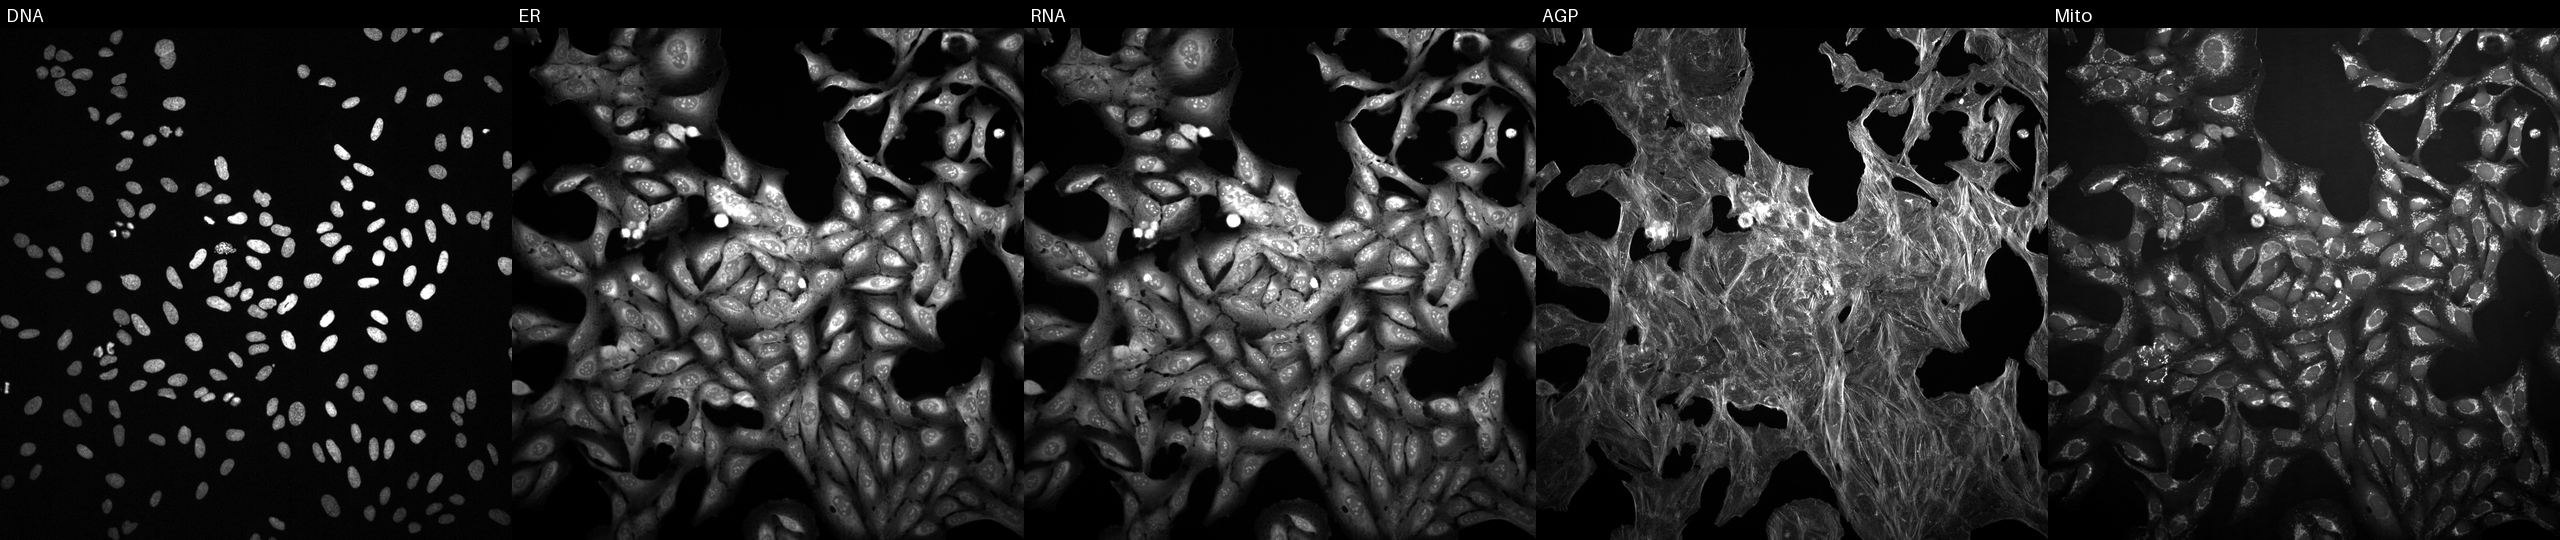
This image strip shows the five Cell Painting channels for a single field of U2OS cells exposed to a small-molecule compound (InChIKey ZZZRUAITSXLWBH-UHFFFAOYSA-N) [SMILES: CN(C)c1ccc(O)c2c1CC1CC3C(N(C)C)C(=O)C(C(N)=O)C(=O)C3(O)C(=O)C1C2=O] (JUMP id JCP2022_116749). From left to right: DNA (nuclei); ER (endoplasmic reticulum); RNA (nucleoli and cytoplasmic RNA); AGP (actin cytoskeleton, Golgi, and plasma membrane); Mito (mitochondria).